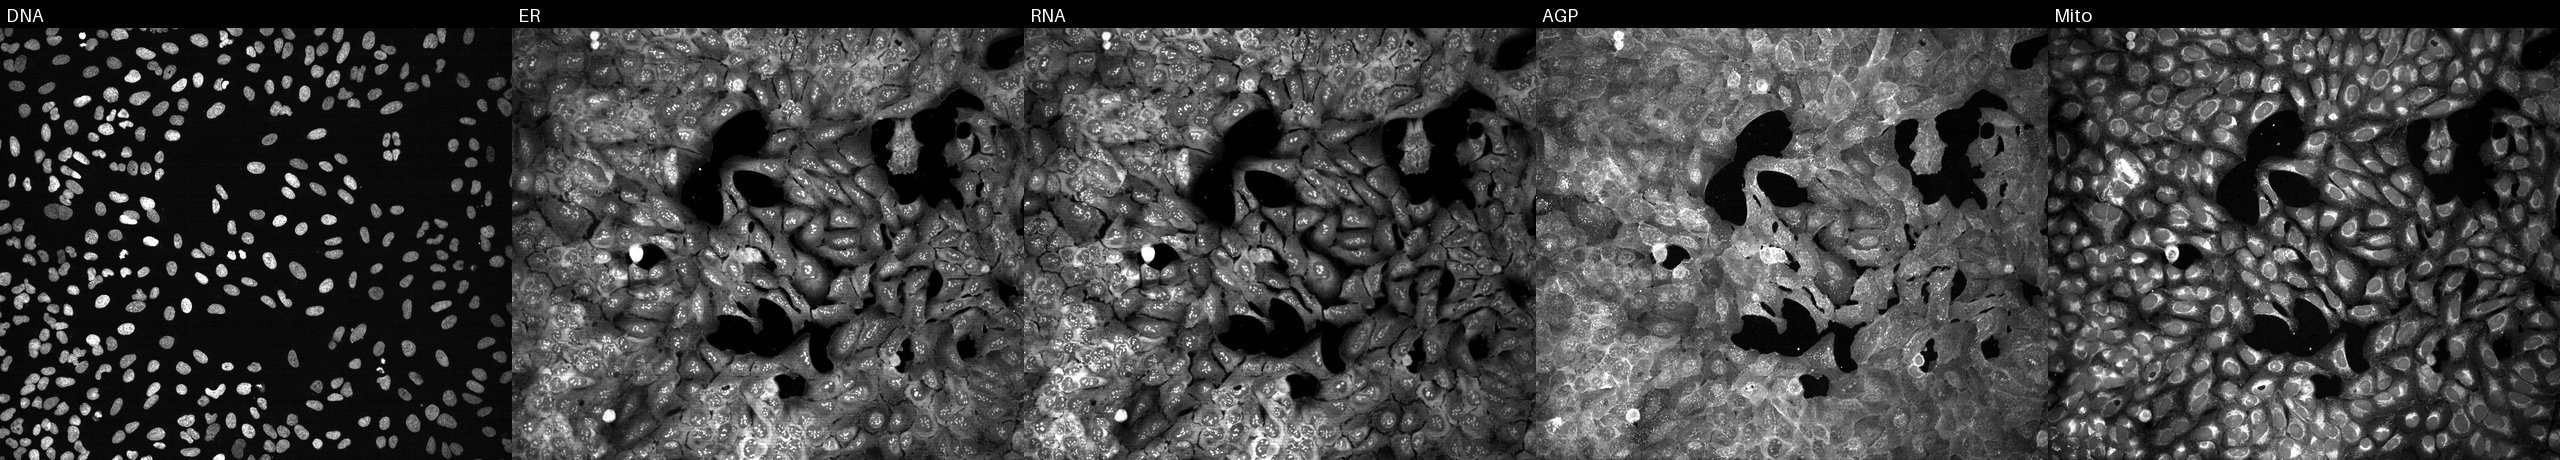
High-content fluorescence microscopy (Cell Painting). Cell line: U2OS. Perturbation: CRISPR-edited to disrupt RAB35 (JUMP id JCP2022_805766). Panels show, left to right, DNA (nuclei); ER (endoplasmic reticulum); RNA (nucleoli and cytoplasmic RNA); AGP (actin cytoskeleton, Golgi, and plasma membrane); Mito (mitochondria). Source 13, plate CP-CC9-R5-01, well J19.